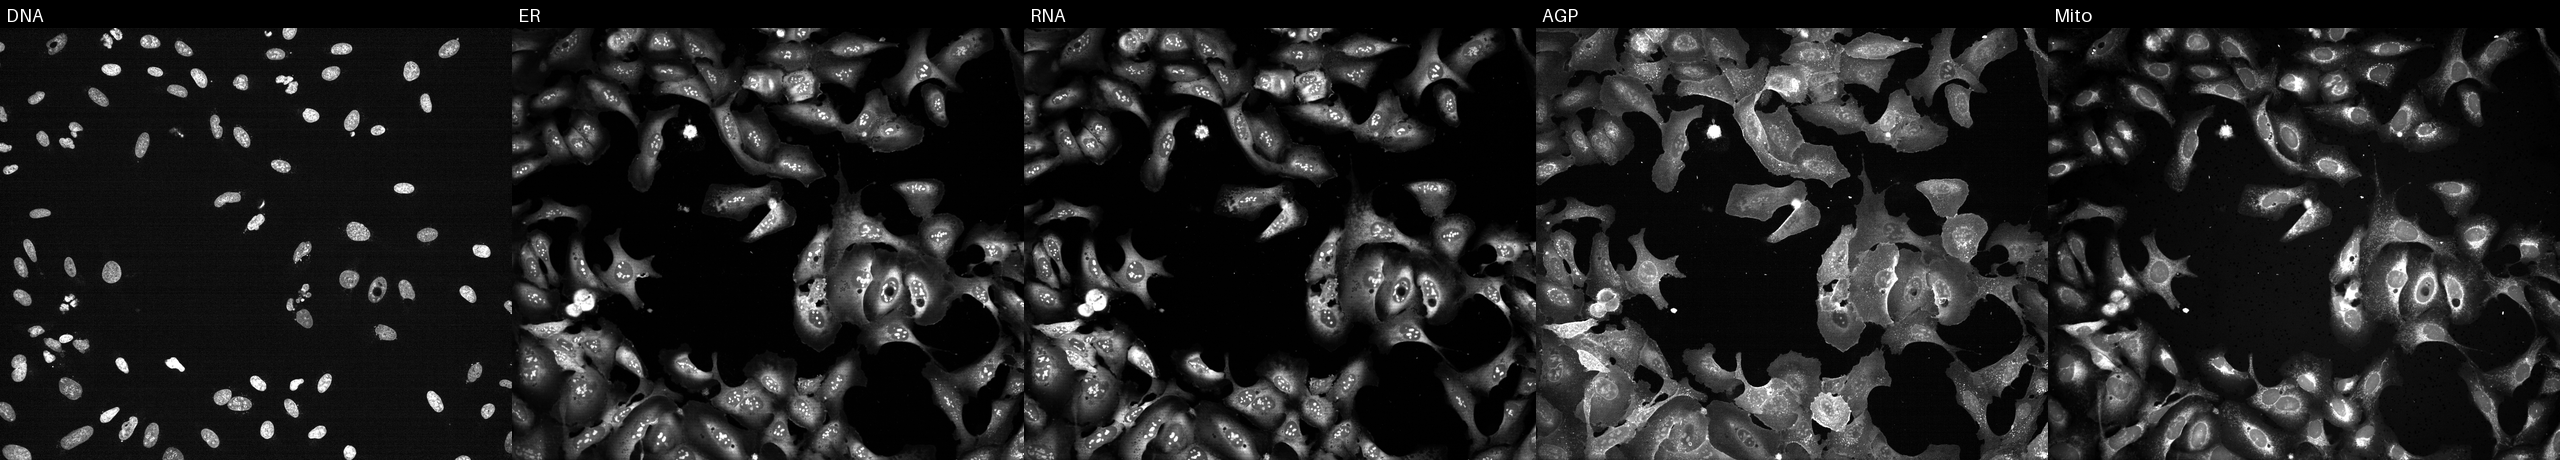
High-content fluorescence microscopy (Cell Painting). Cell line: U2OS. Perturbation: CRISPR-edited to disrupt CMAS (JUMP id JCP2022_801401). Panels show, left to right, Hoechst 33342, concanavalin A, SYTO 14, phalloidin and WGA, MitoTracker.